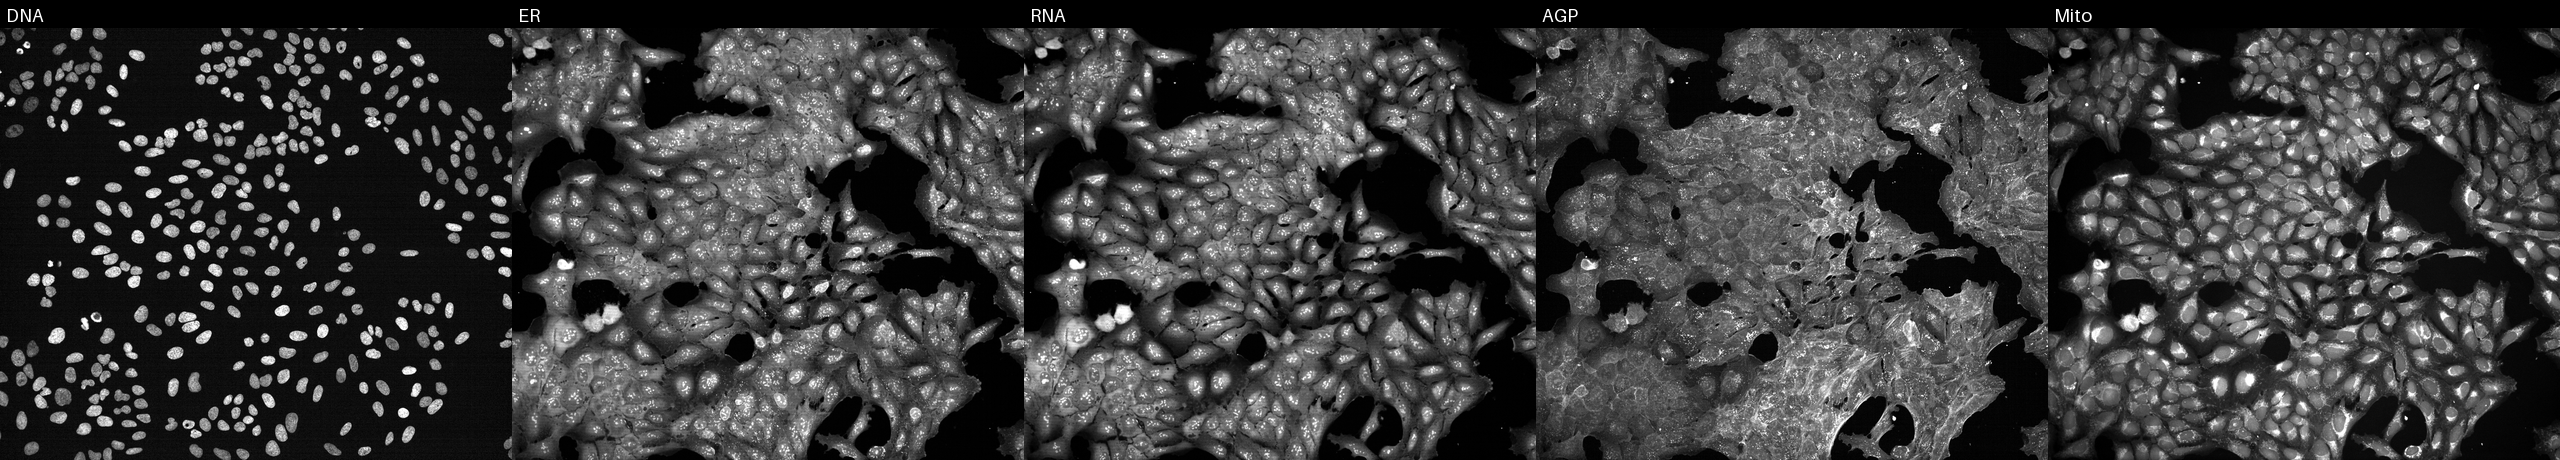
From left to right: Hoechst 33342, concanavalin A, SYTO 14, phalloidin and WGA, MitoTracker. U2OS osteosarcoma cells perturbed with a small-molecule compound (InChIKey TXUZVZSFRXZGTL-UHFFFAOYSA-N) [SMILES: CCC(=C(c1ccc(O)cc1)c1ccc(OCCN(C)C)cc1)c1ccccc1]. Cell Painting assay, JUMP-CP dataset. Source 7, plate CP2-SC1-25, well C15.